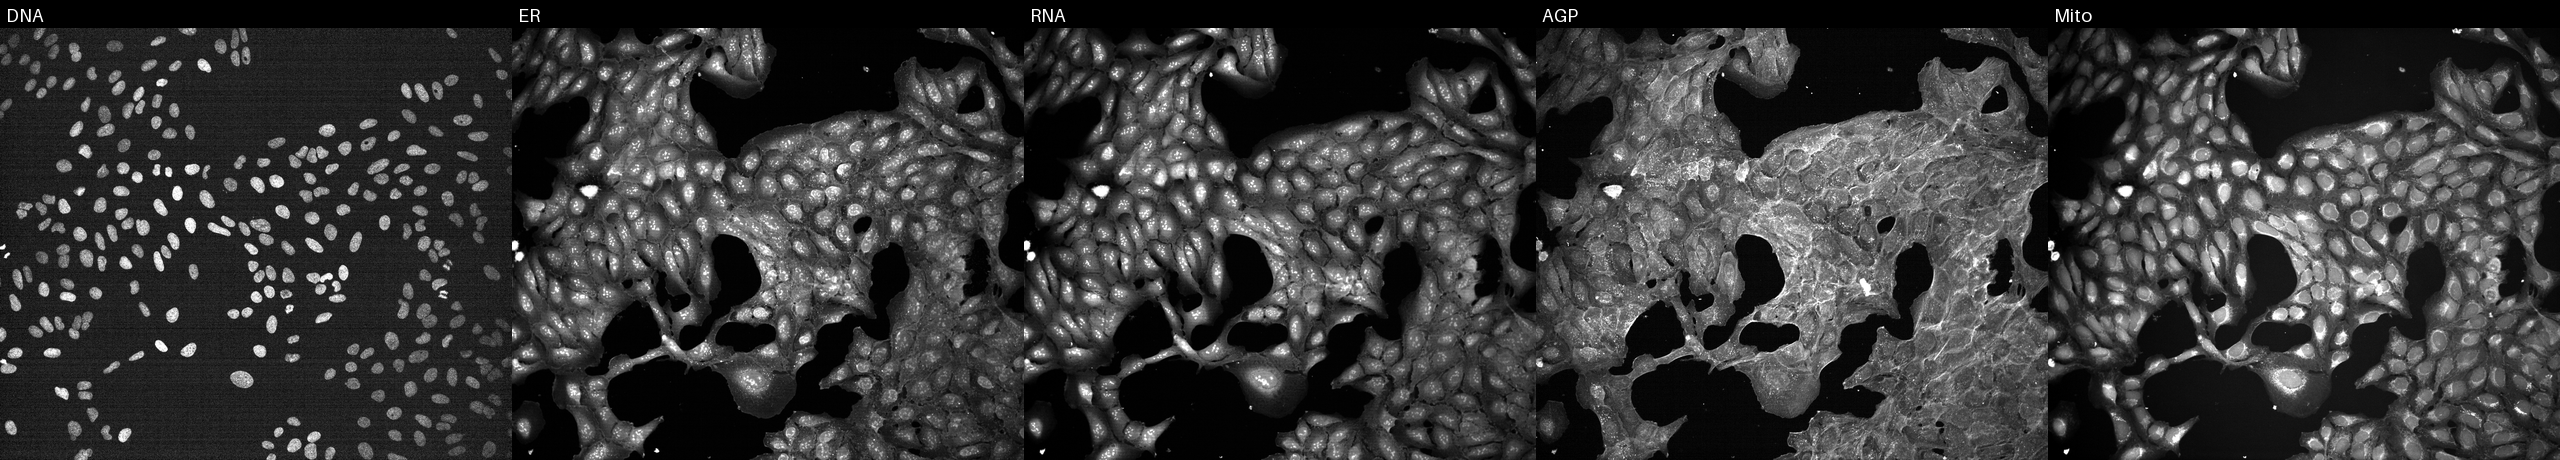
U2OS cells, Cell Painting assay, treated with a small-molecule compound (InChIKey BDNFQGRSKSQXRI-UHFFFAOYSA-N). From left to right: DNA (nuclei); ER (endoplasmic reticulum); RNA (nucleoli and cytoplasmic RNA); AGP (actin cytoskeleton, Golgi, and plasma membrane); Mito (mitochondria). Each panel is percentile-stretched 16-bit fluorescence.